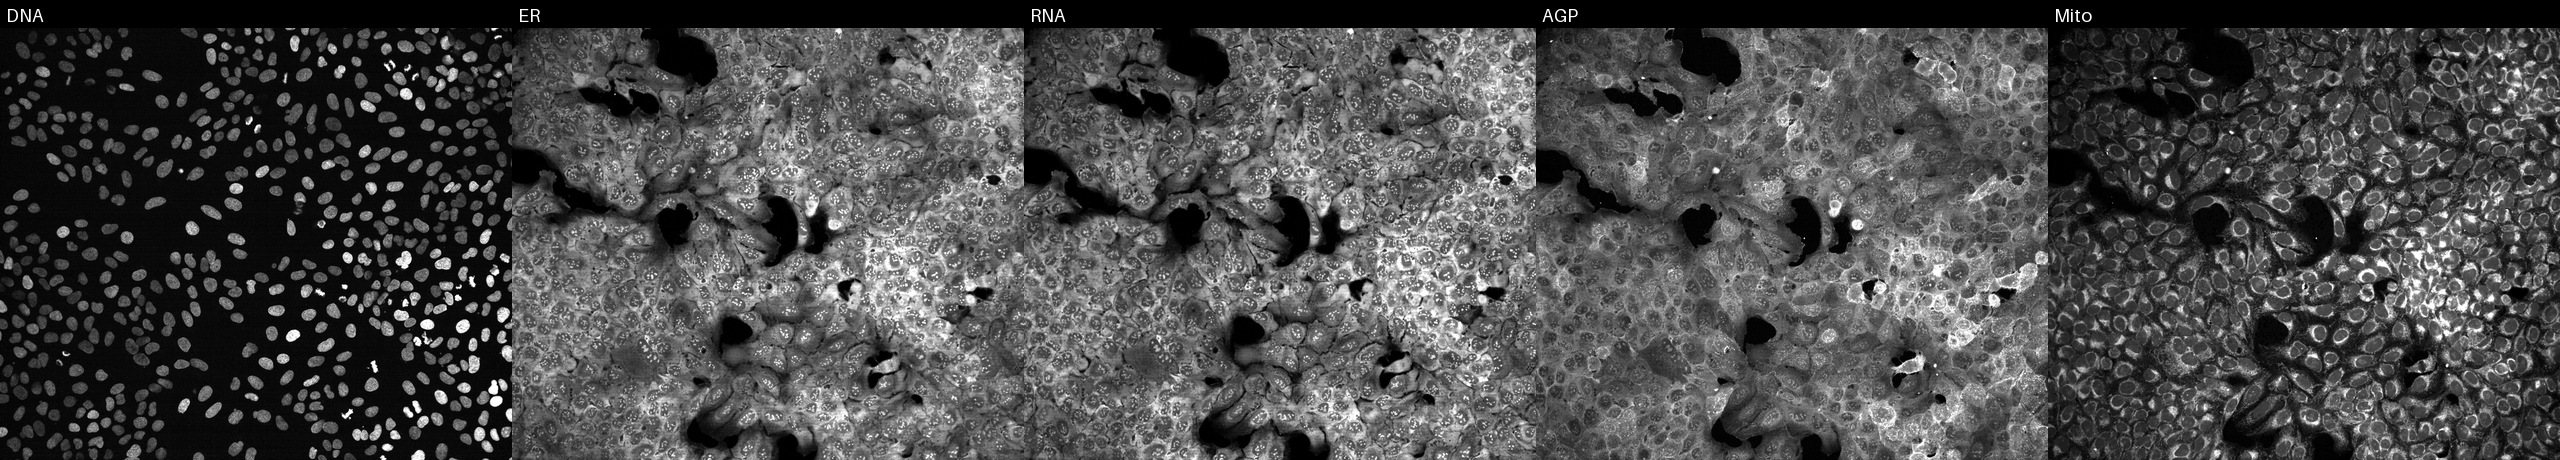
High-content fluorescence microscopy (Cell Painting). Cell line: U2OS. Perturbation: exposed to the positive-control compound LY2109761 (JUMP id JCP2022_035095). Channels (left→right): DNA (nuclei); ER (endoplasmic reticulum); RNA (nucleoli and cytoplasmic RNA); AGP (actin cytoskeleton, Golgi, and plasma membrane); Mito (mitochondria).